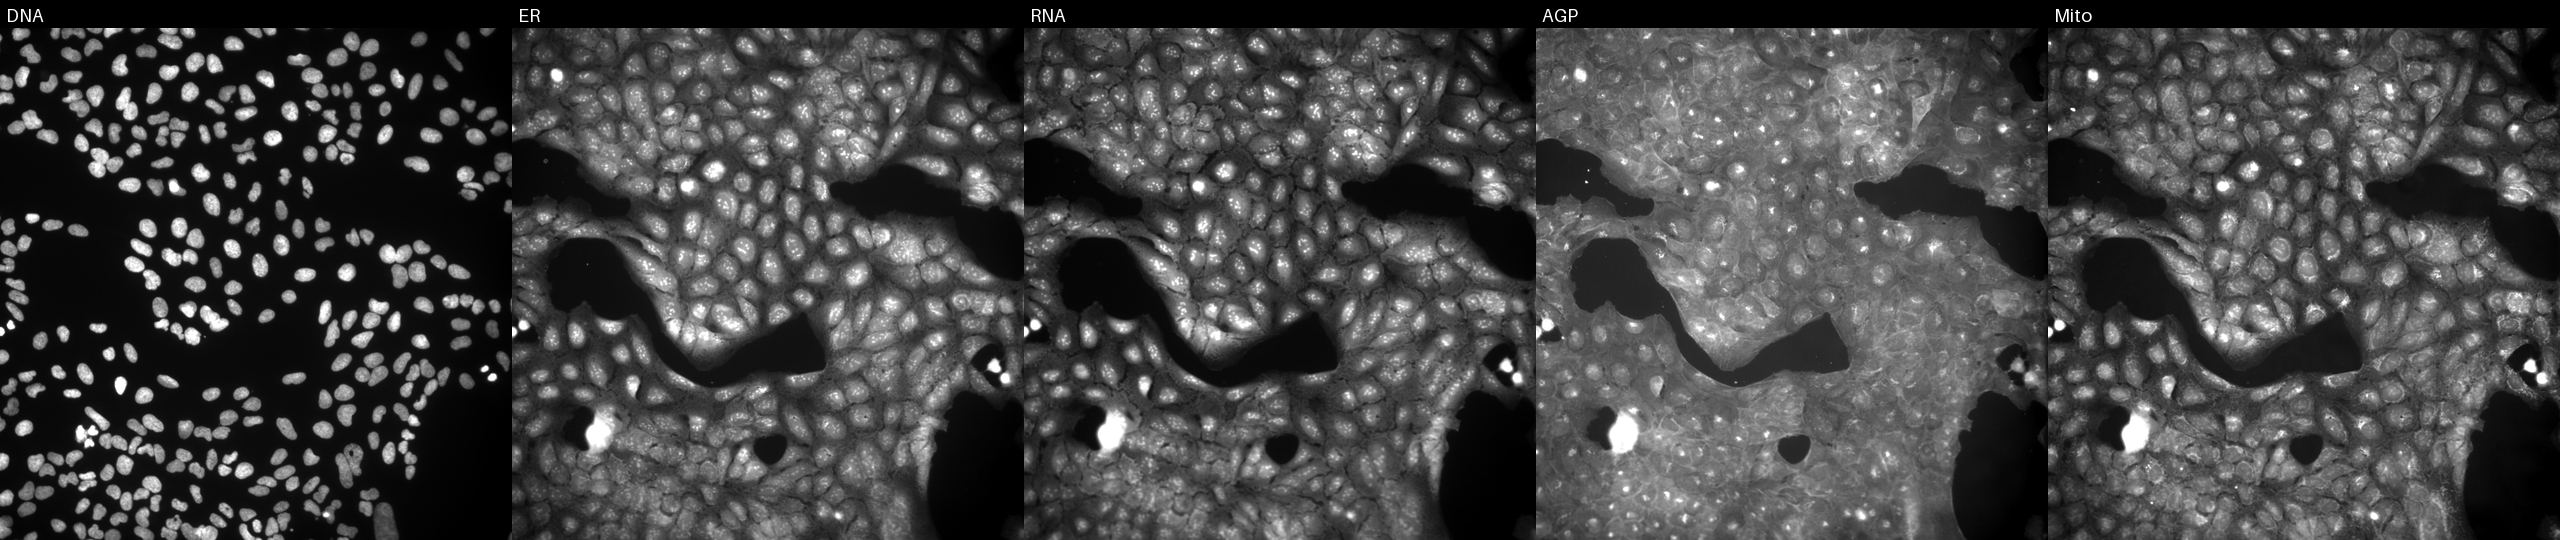
U2OS cells, Cell Painting assay, treated with a small-molecule compound (InChIKey KQCLTRMGEJZLQR-UHFFFAOYSA-N) [SMILES: Cc1cc(C)n(-c2nc3c(c(=O)[nH]c(=O)n3C)n2C(C)C)n1] (JUMP id JCP2022_046269). From left to right: DNA, ER, RNA, AGP, and Mito. Each panel is percentile-stretched 16-bit fluorescence. Source 9, plate GR00003382, well Q33.